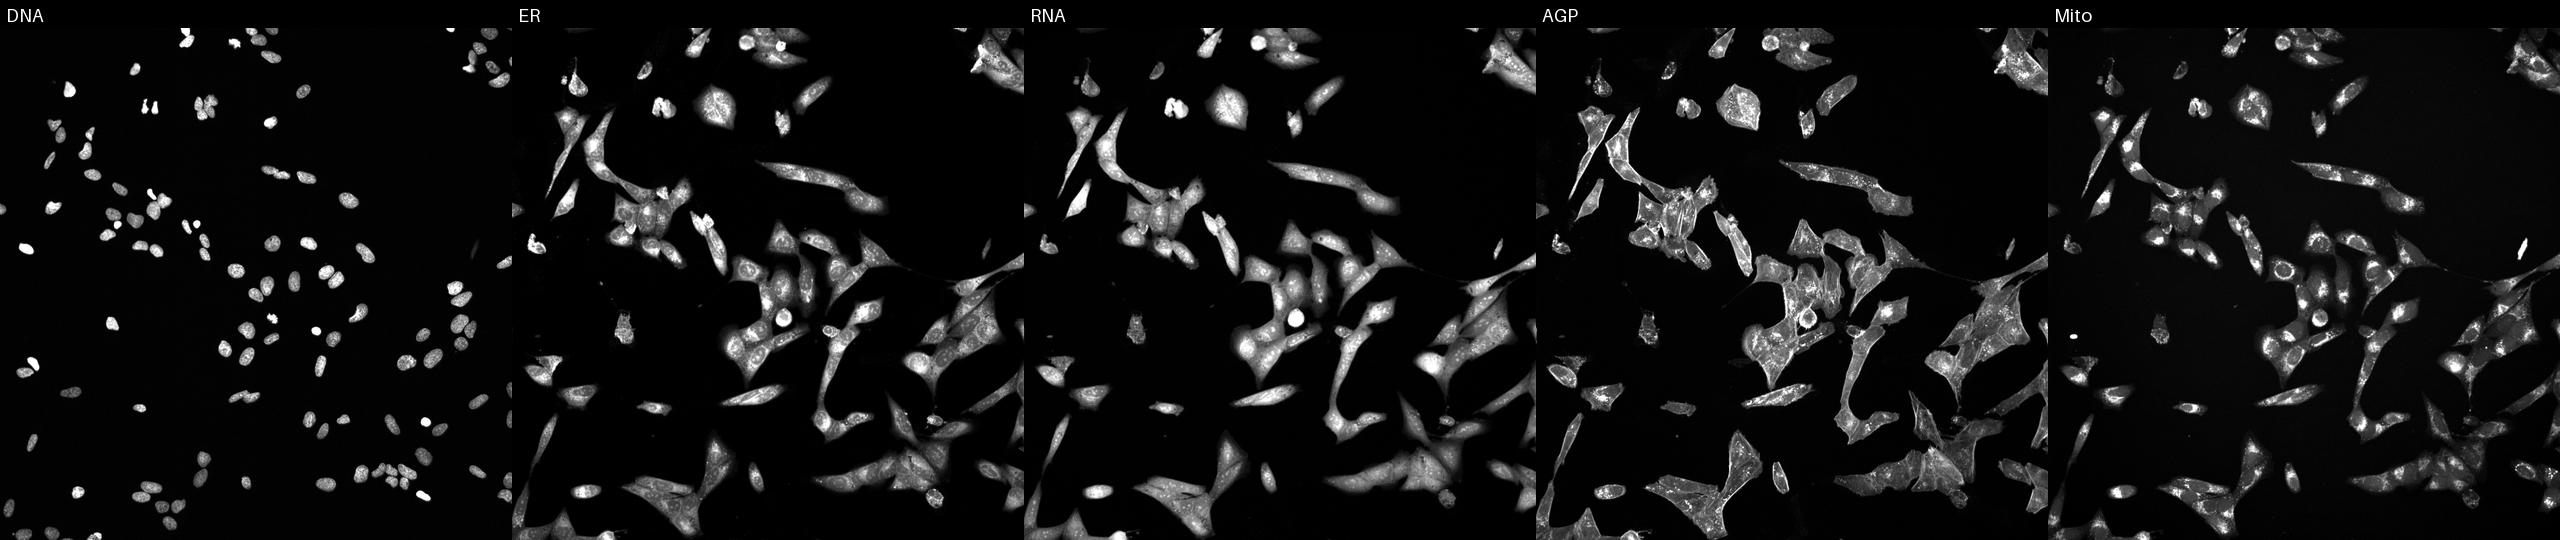
Five-channel Cell Painting image of U2OS cells exposed to a small-molecule compound (InChIKey KJNNWYBAOPXVJY-UHFFFAOYSA-N) [SMILES: CCCCc1nc(-c2ccc(OCCCN(CC)CC)cc2)cn1-c1ccc(Oc2ccc(Cl)cc2)cc1]. The five panels, left to right, show DNA (nuclei); ER (endoplasmic reticulum); RNA (nucleoli and cytoplasmic RNA); AGP (actin cytoskeleton, Golgi, and plasma membrane); Mito (mitochondria). Source 6, plate 110000293093, well E20.